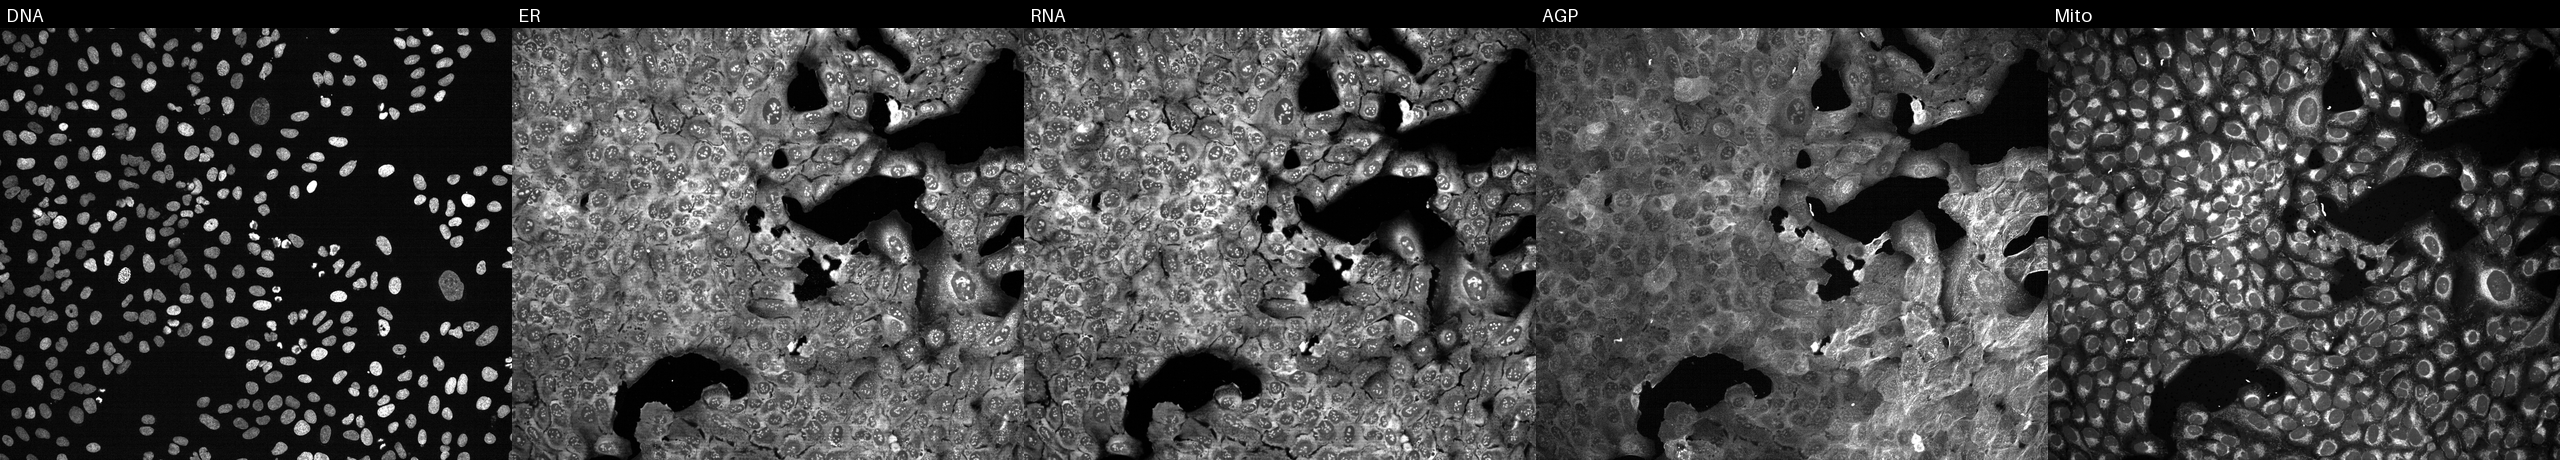
This image strip shows the five Cell Painting channels for a single field of U2OS cells following CRISPR knockout of NDST4 (JUMP id JCP2022_804471). Panels show, left to right, Hoechst 33342, concanavalin A, SYTO 14, phalloidin and WGA, MitoTracker. Source 13, plate CP-CC9-R2-01, well P13.